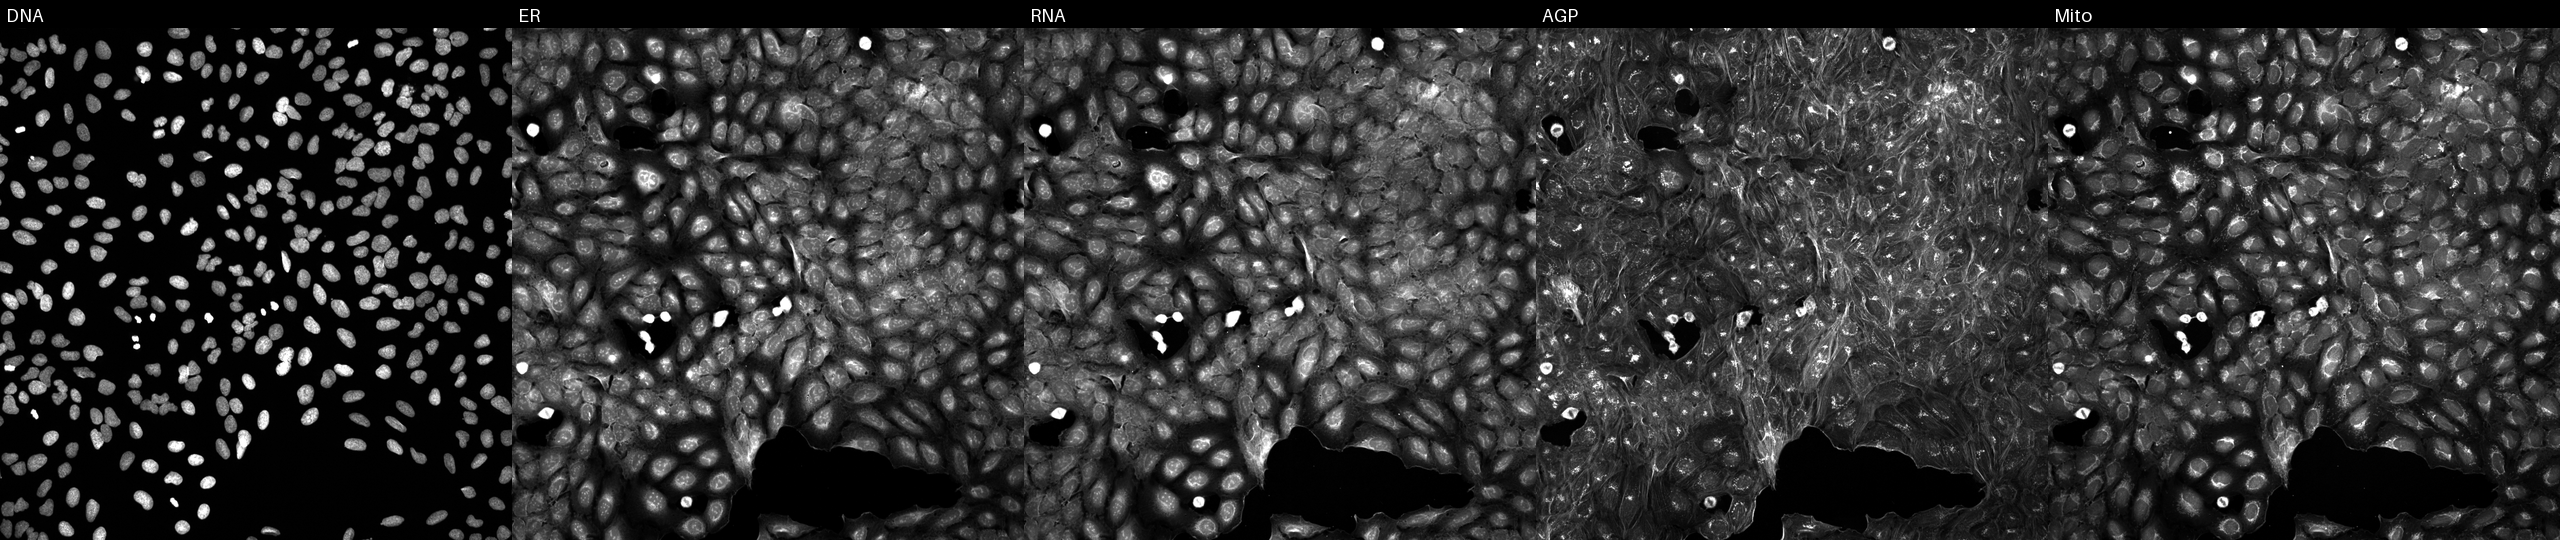
From left to right: DNA (nuclei); ER (endoplasmic reticulum); RNA (nucleoli and cytoplasmic RNA); AGP (actin cytoskeleton, Golgi, and plasma membrane); Mito (mitochondria). U2OS osteosarcoma cells perturbed with a small-molecule compound (InChIKey CTGXMUKXZTZUKY-UHFFFAOYSA-N) [SMILES: O=C(c1cnn(CCN2CCCCC2)c1)N1CCC2(CCCCC2)C1]. Cell Painting assay, JUMP-CP dataset. Source 5, plate APTJUM106, well L16.